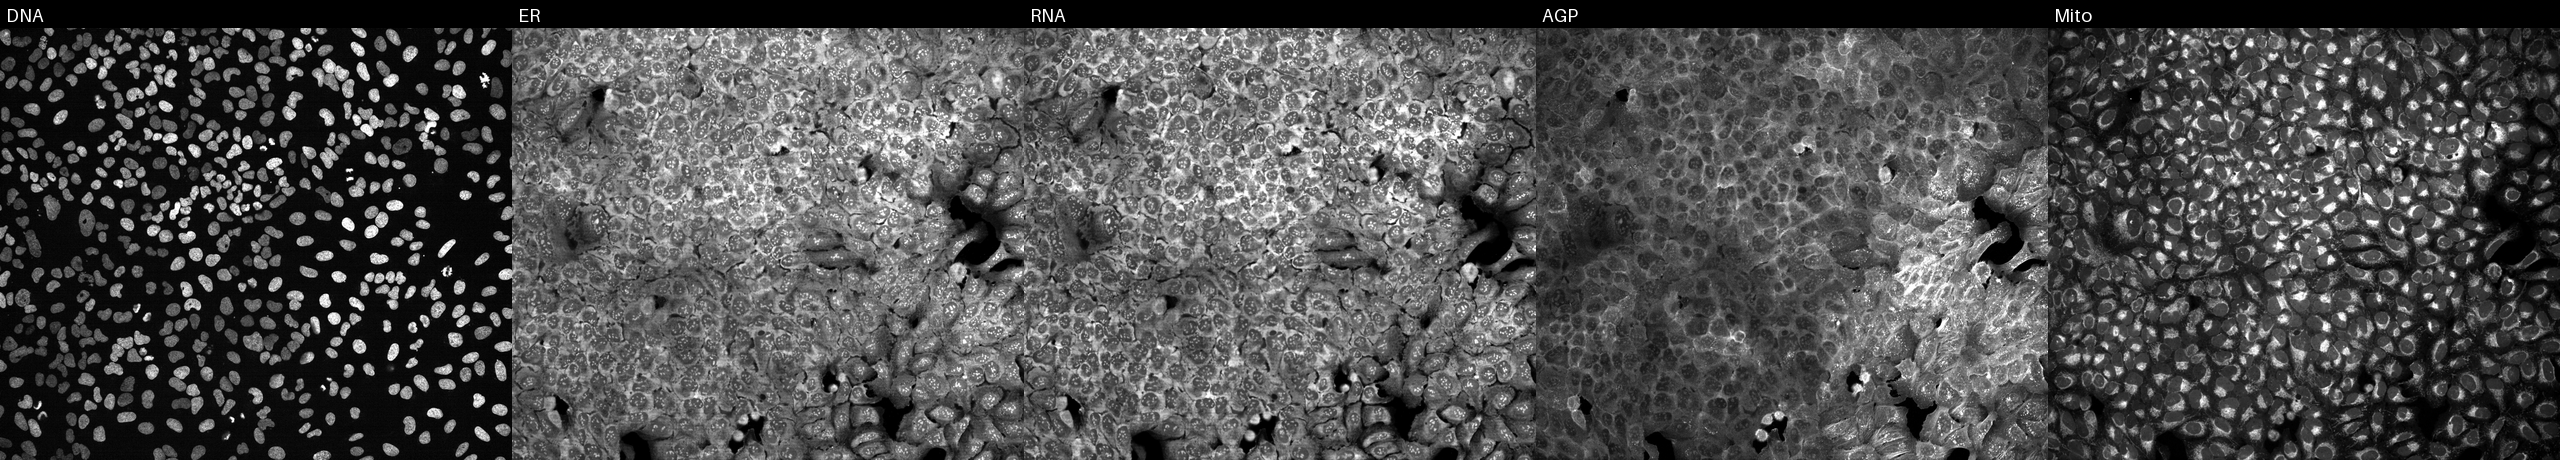
High-content fluorescence microscopy (Cell Painting). Cell line: U2OS. Perturbation: with MEF2A knocked out by CRISPR (JUMP id JCP2022_804115). The five panels, left to right, show DNA (nuclei); ER (endoplasmic reticulum); RNA (nucleoli and cytoplasmic RNA); AGP (actin cytoskeleton, Golgi, and plasma membrane); Mito (mitochondria).